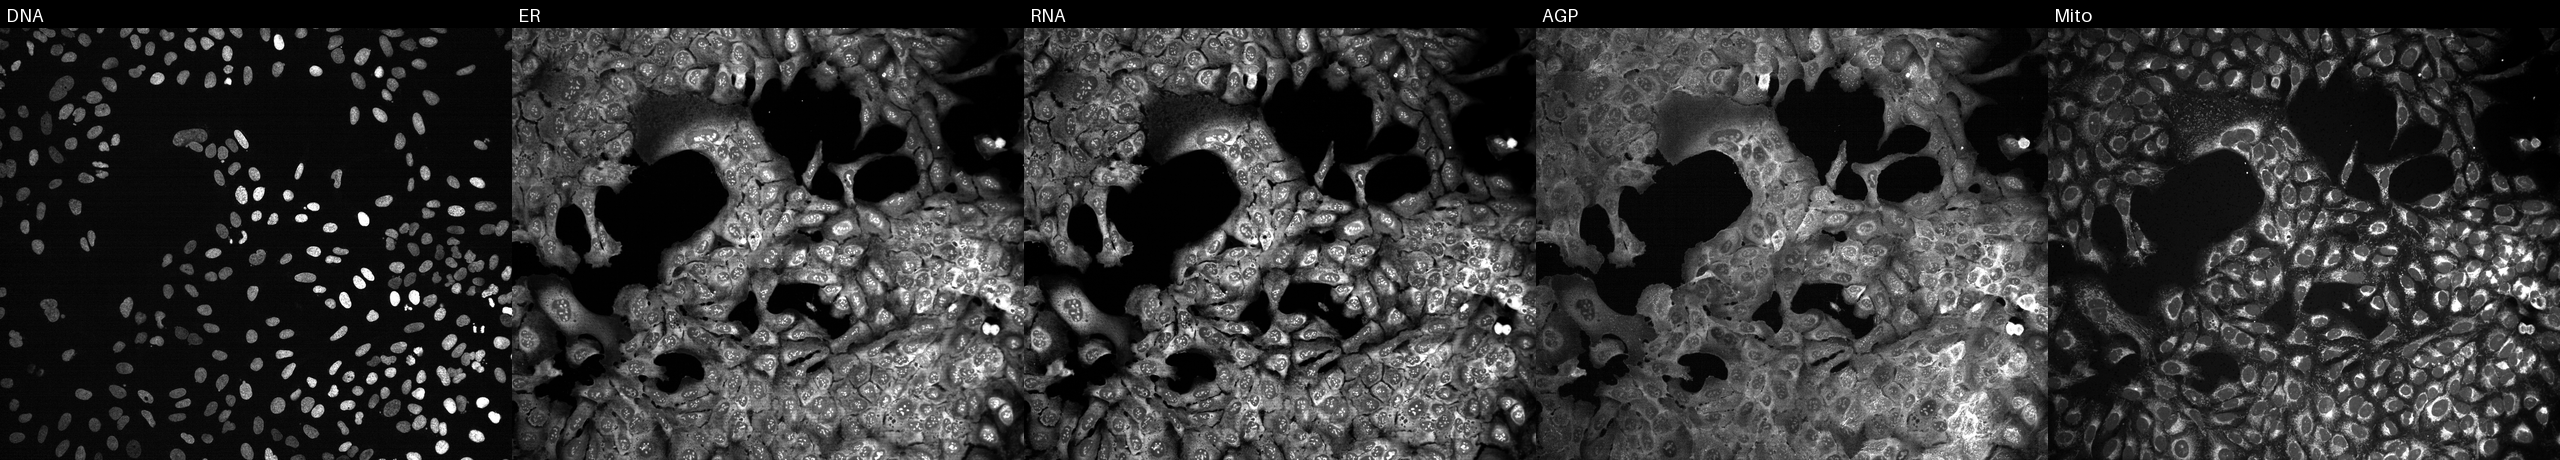
U2OS cells, Cell Painting assay, with GUSB knocked out by CRISPR (JUMP id JCP2022_802985). From left to right: DNA, ER, RNA, AGP, and Mito. Each panel is percentile-stretched 16-bit fluorescence. Source 13, plate CP-CC9-R3-01, well H05.